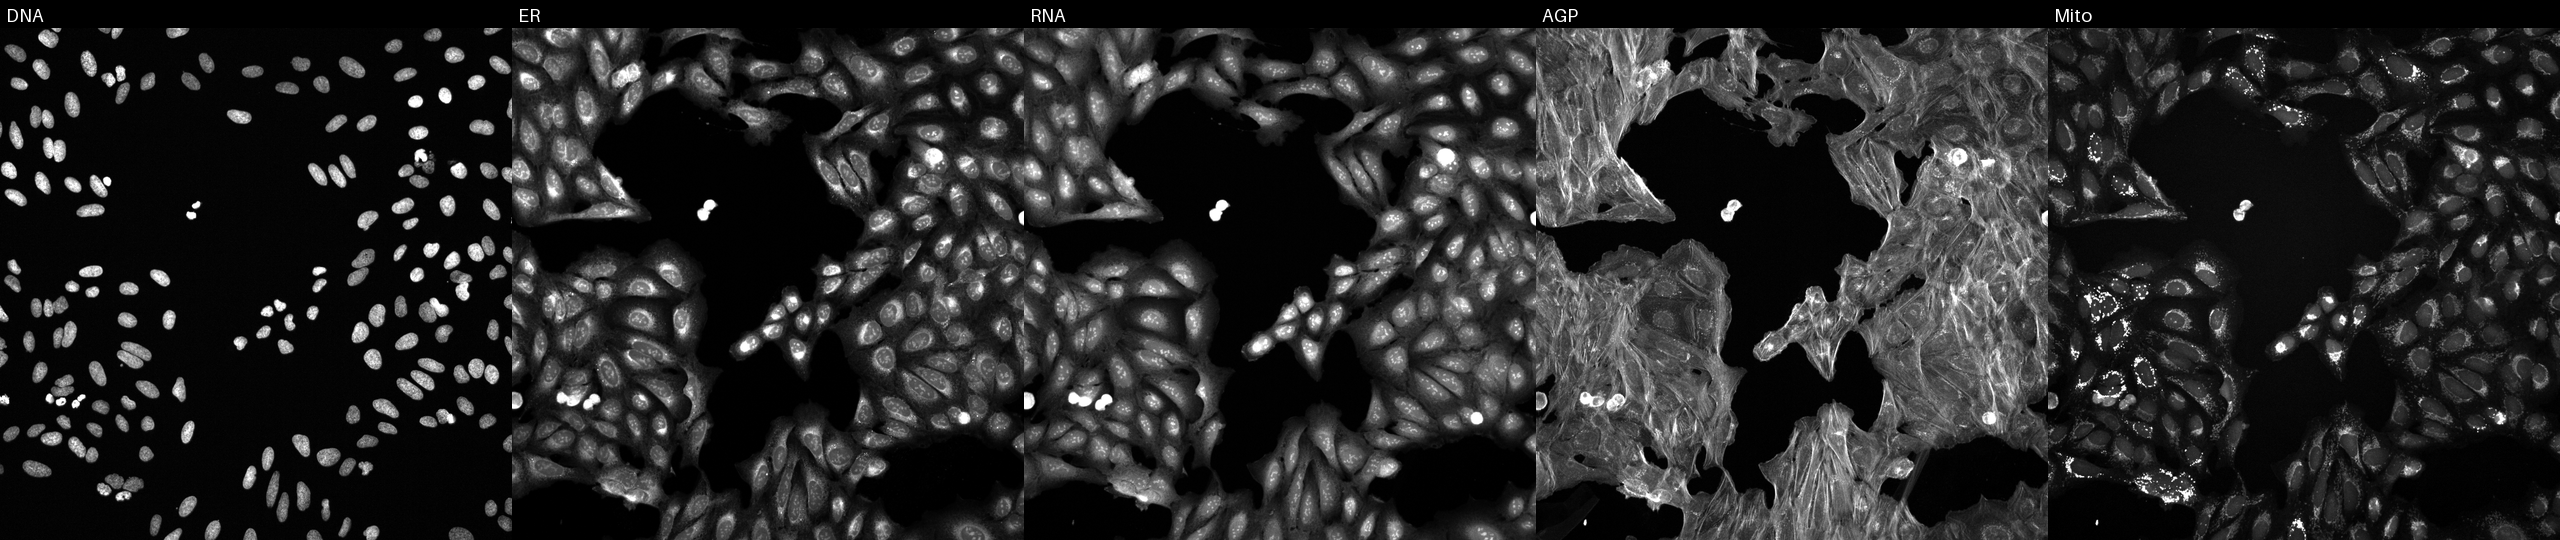
JUMP Cell Painting — TARGET2 plate. U2OS cells perturbed with a small-molecule compound (InChIKey OJLOPKGSLYJEMD-UHFFFAOYSA-N). The five panels, left to right, show Hoechst 33342, concanavalin A, SYTO 14, phalloidin and WGA, MitoTracker.